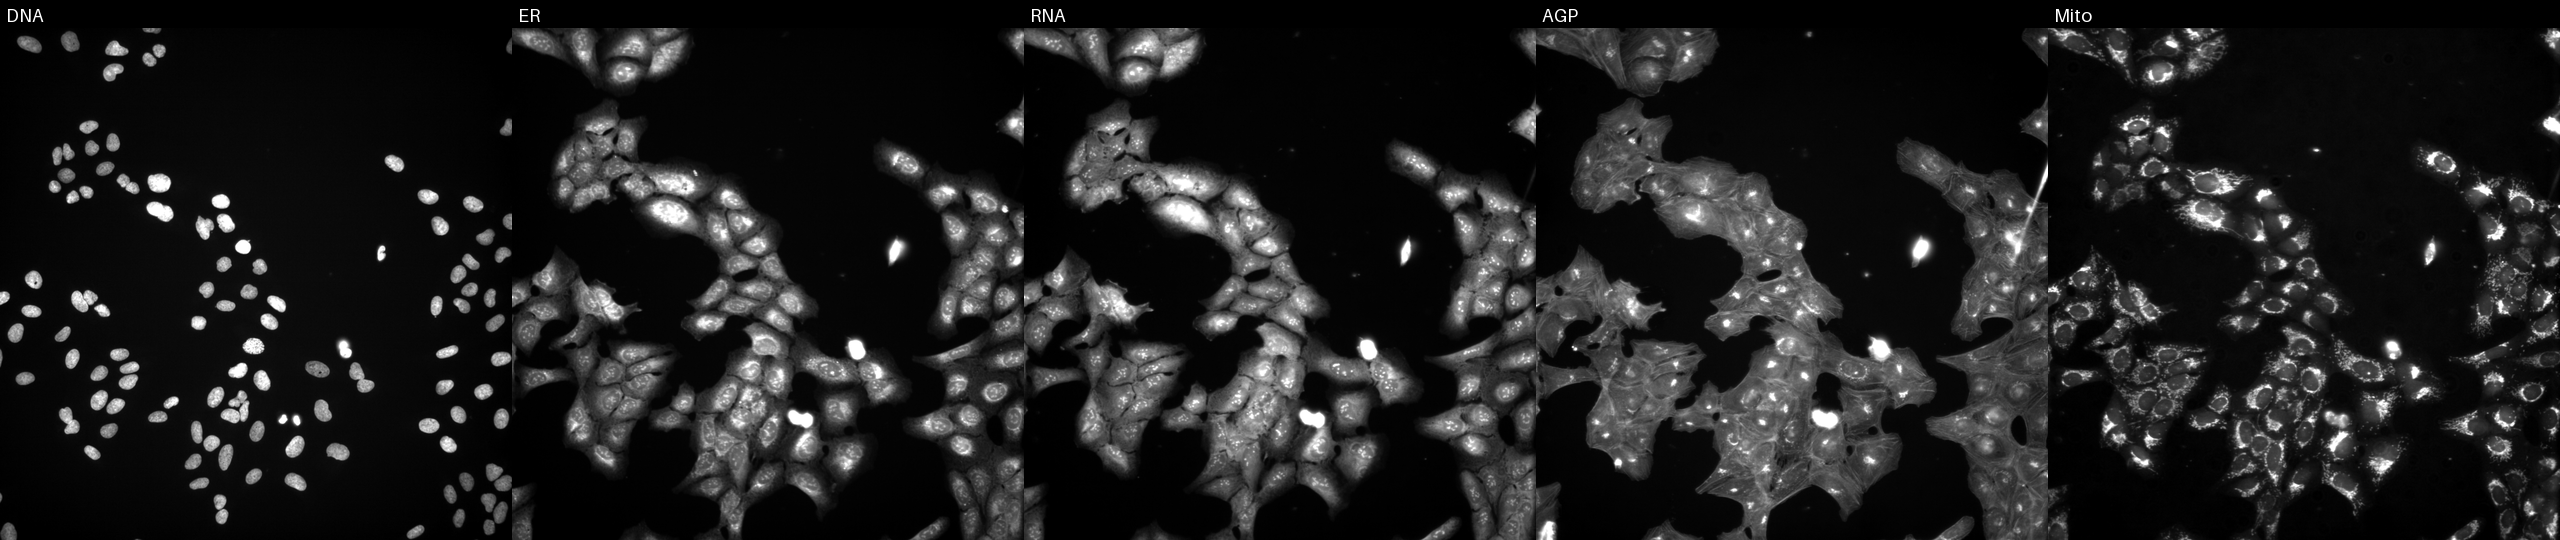
Panels show, left to right, DNA (nuclei); ER (endoplasmic reticulum); RNA (nucleoli and cytoplasmic RNA); AGP (actin cytoskeleton, Golgi, and plasma membrane); Mito (mitochondria). U2OS osteosarcoma cells treated with a small-molecule compound (InChIKey ZLLKYELCPHUAGJ-UHFFFAOYSA-N) (JUMP id JCP2022_114104). Cell Painting assay, JUMP-CP dataset.